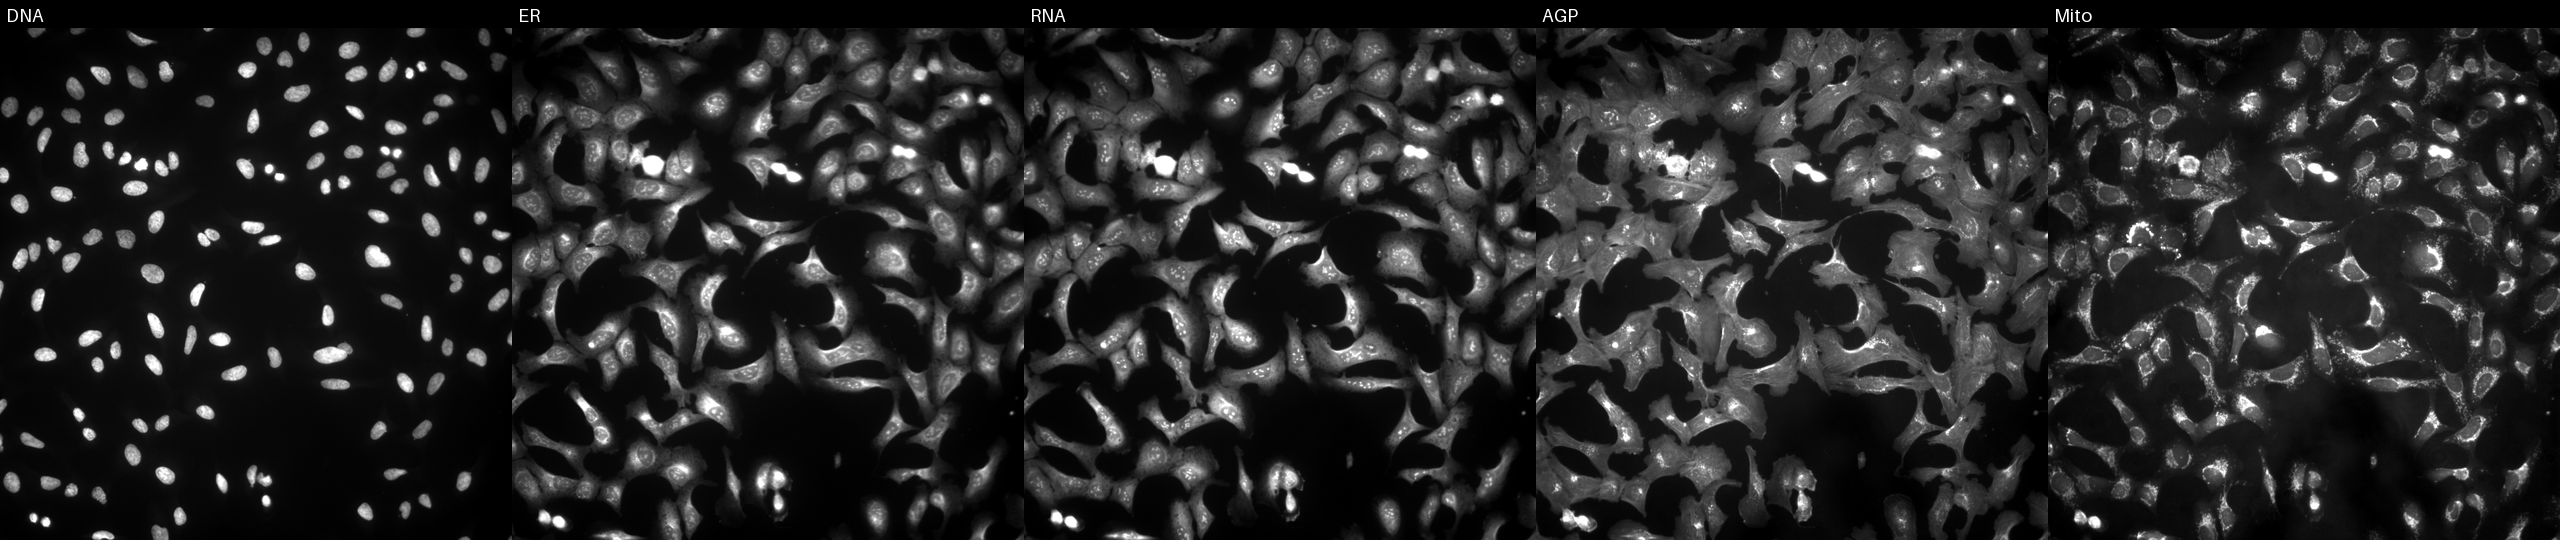
JUMP Cell Painting — ORF plate. U2OS cells with STK38 overexpressed (ORF). From left to right: DNA, ER, RNA, AGP, and Mito. Source 4, plate BR00123506, well G23.